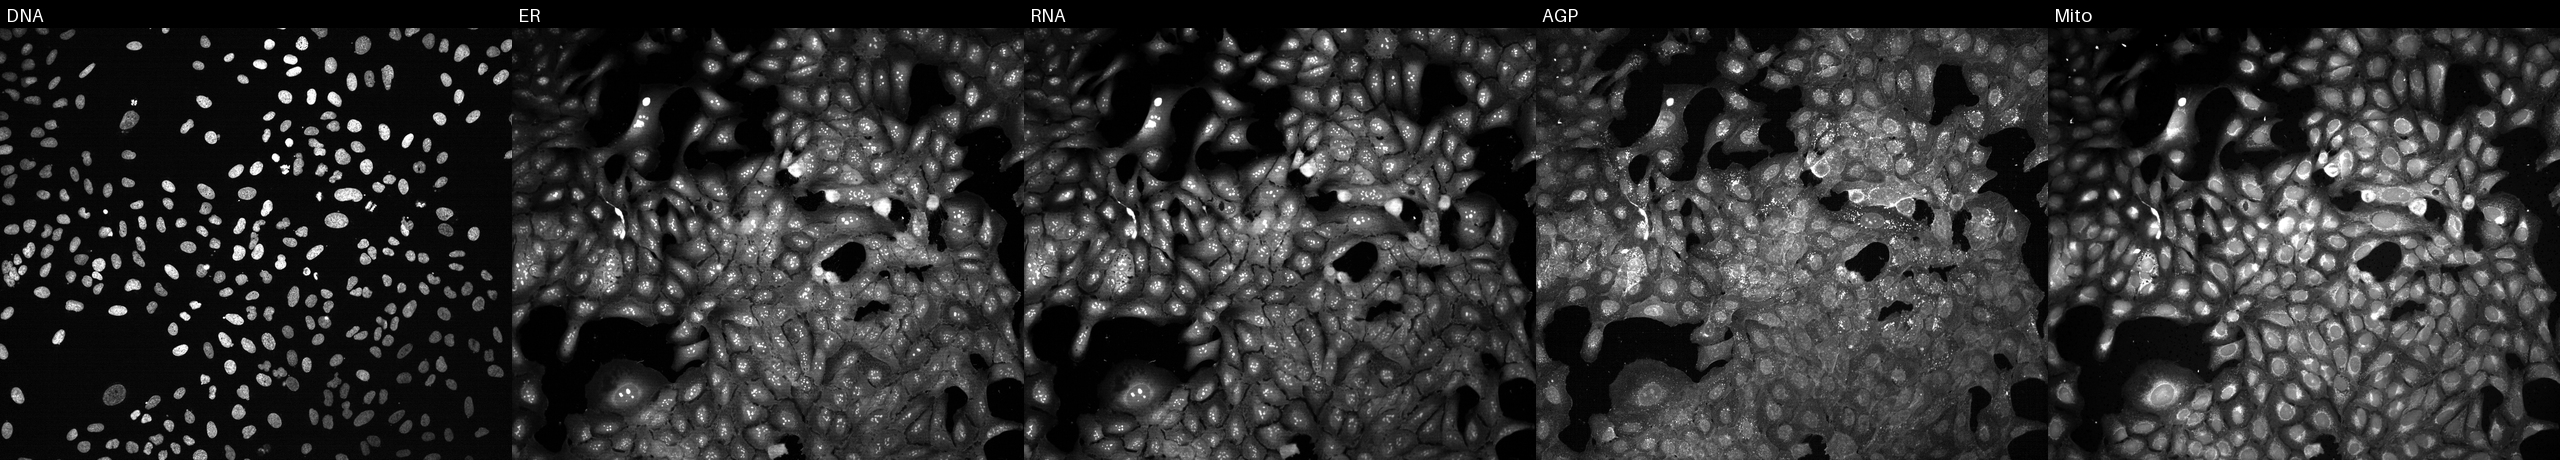
This image strip shows the five Cell Painting channels for a single field of U2OS cells following CRISPR knockout of RALGPS2. The five panels, left to right, show Hoechst 33342, concanavalin A, SYTO 14, phalloidin and WGA, MitoTracker.